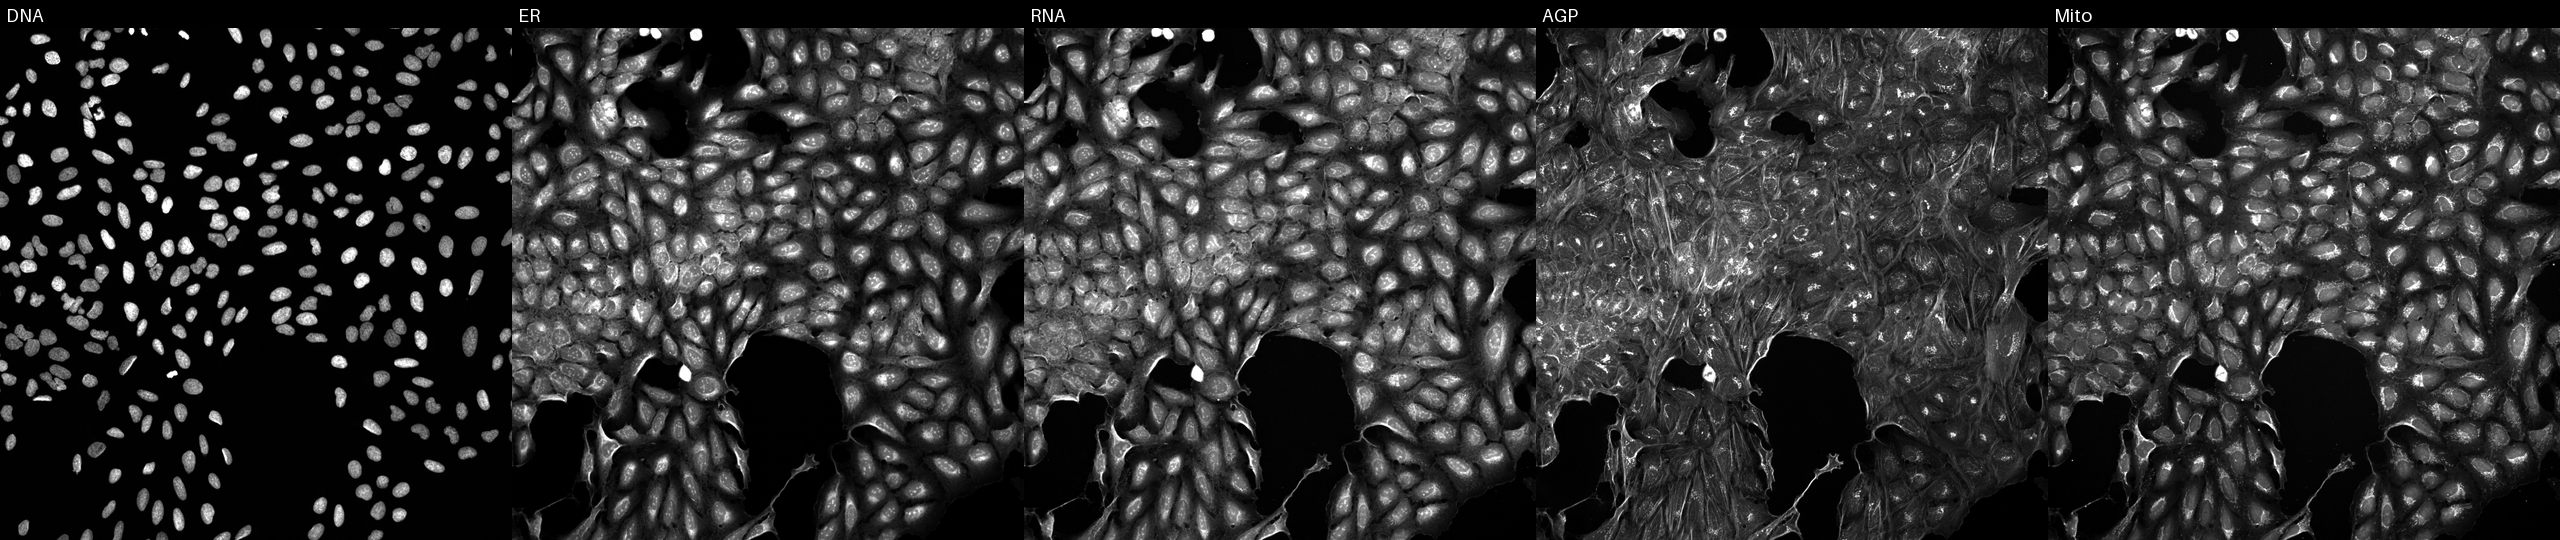
This image strip shows the five Cell Painting channels for a single field of U2OS cells treated with a small-molecule compound (InChIKey GNOXFJJDQJCKGJ-UHFFFAOYSA-N) [SMILES: COCCn1c(CNC(=O)c2cccc(C)c2)nc2cccnc21] (JUMP id JCP2022_026620). From left to right: Hoechst 33342, concanavalin A, SYTO 14, phalloidin and WGA, MitoTracker.